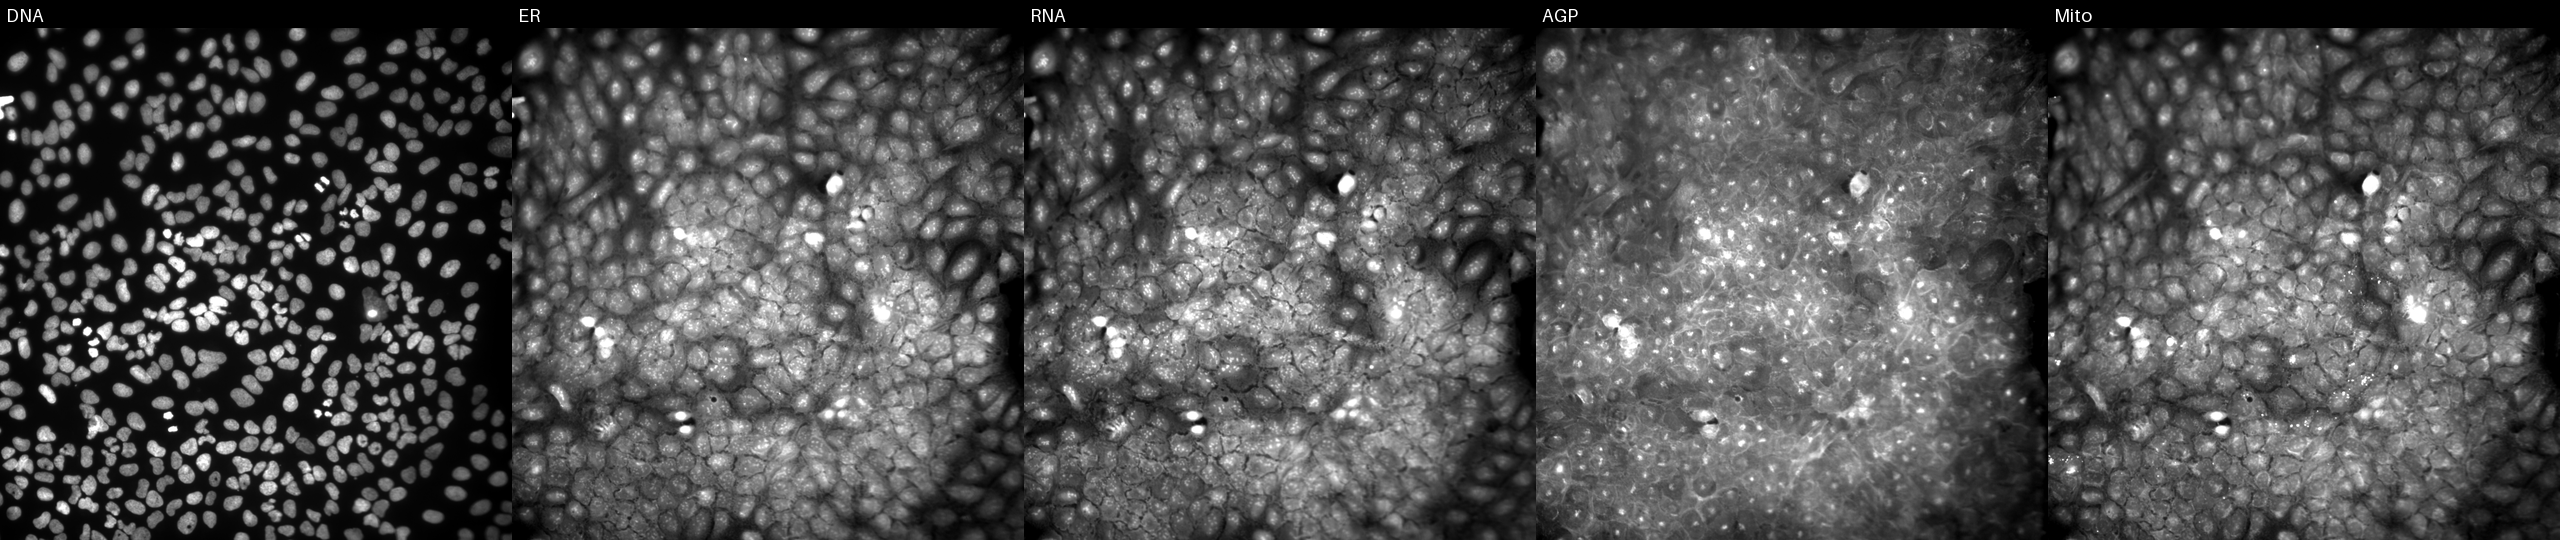
From left to right: DNA, ER, RNA, AGP, and Mito. U2OS osteosarcoma cells exposed to a small-molecule compound (InChIKey UDIWFBLSKQCCBY-UHFFFAOYSA-N) [SMILES: Cc1ccc(S(=O)(=O)N(CC(=O)Nc2ccc3c(c2)OCO3)c2ccc(C)c(Cl)c2)cc1] (JUMP id JCP2022_088474). Cell Painting assay, JUMP-CP dataset.